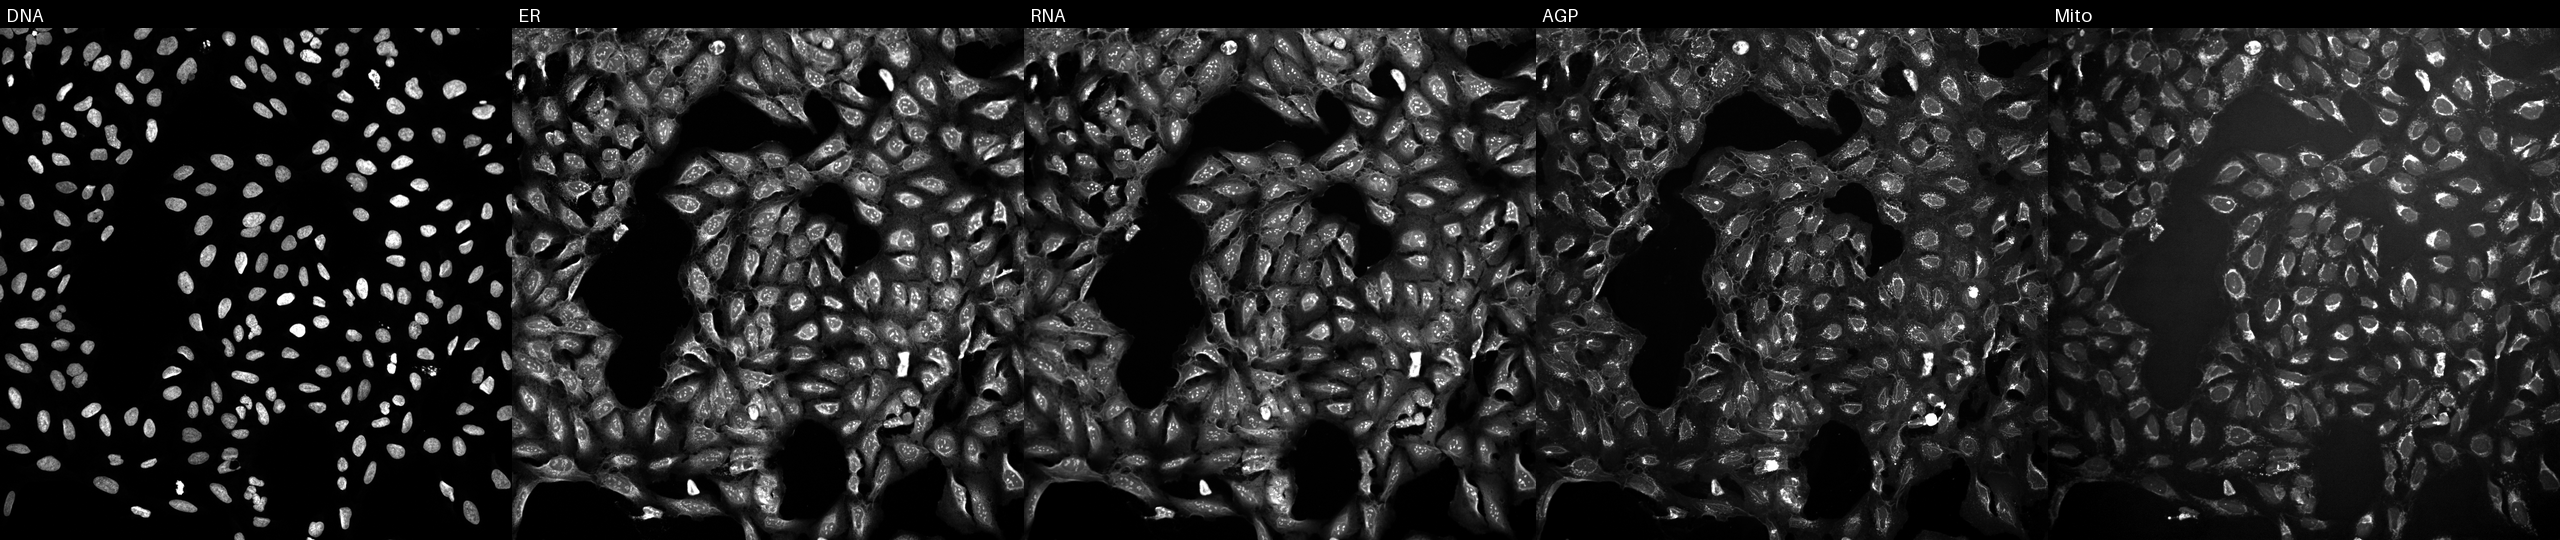
Five-channel Cell Painting image of U2OS cells exposed to DMSO alone as a negative control. From left to right: DNA (nuclei); ER (endoplasmic reticulum); RNA (nucleoli and cytoplasmic RNA); AGP (actin cytoskeleton, Golgi, and plasma membrane); Mito (mitochondria). Source 10, plate Dest210803-153958, well P24.